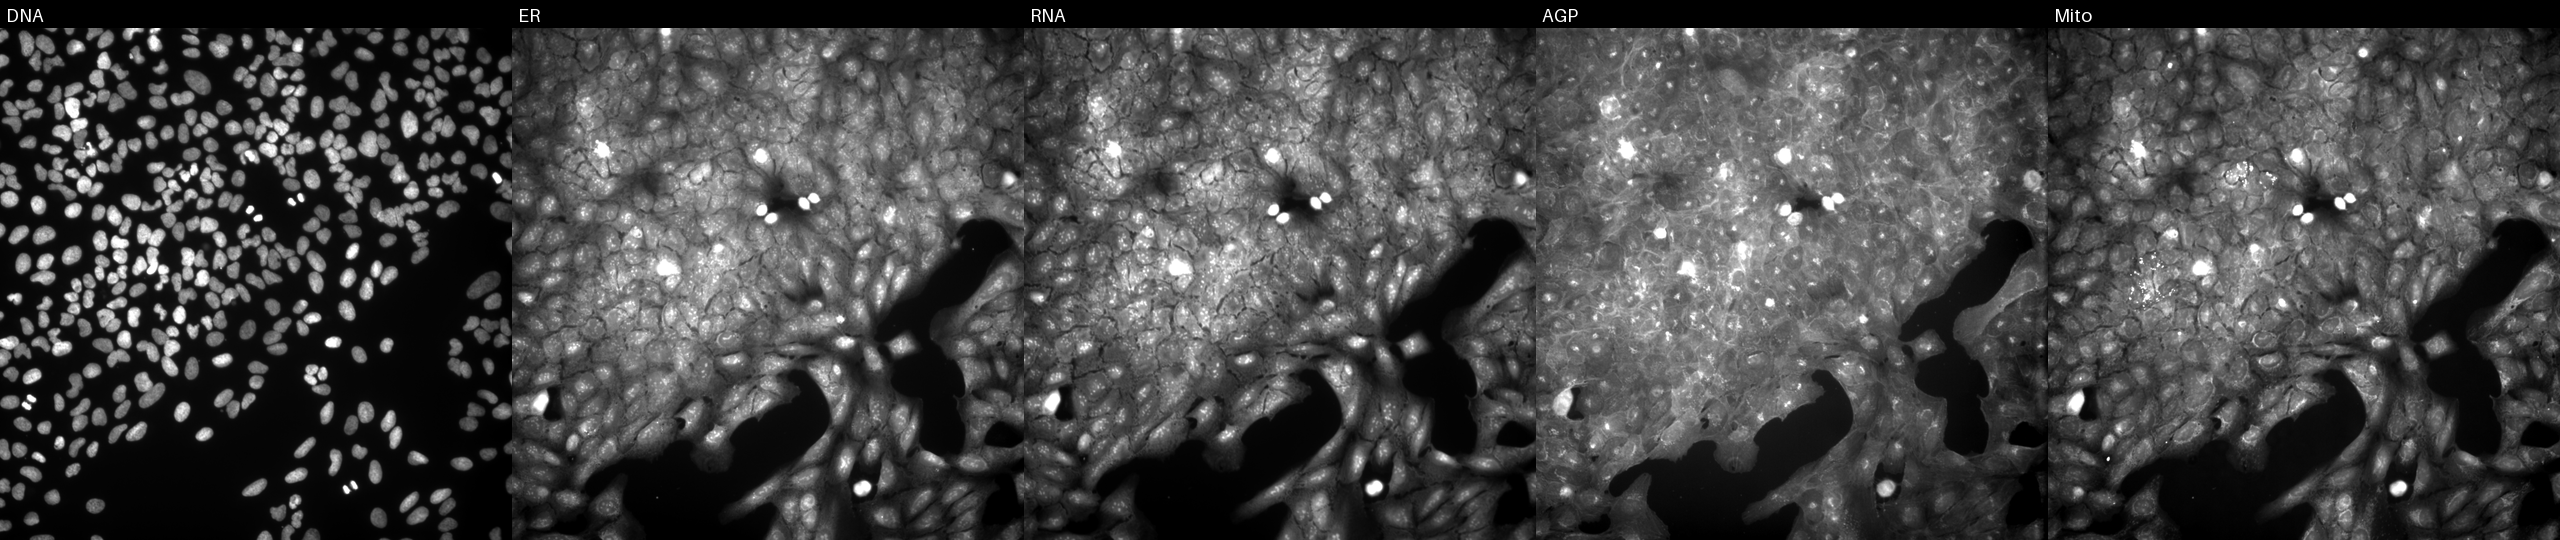
Five-channel Cell Painting image of U2OS cells perturbed with a small-molecule compound. From left to right: Hoechst 33342, concanavalin A, SYTO 14, phalloidin and WGA, MitoTracker. Source 9, plate GR00003382, well P34.